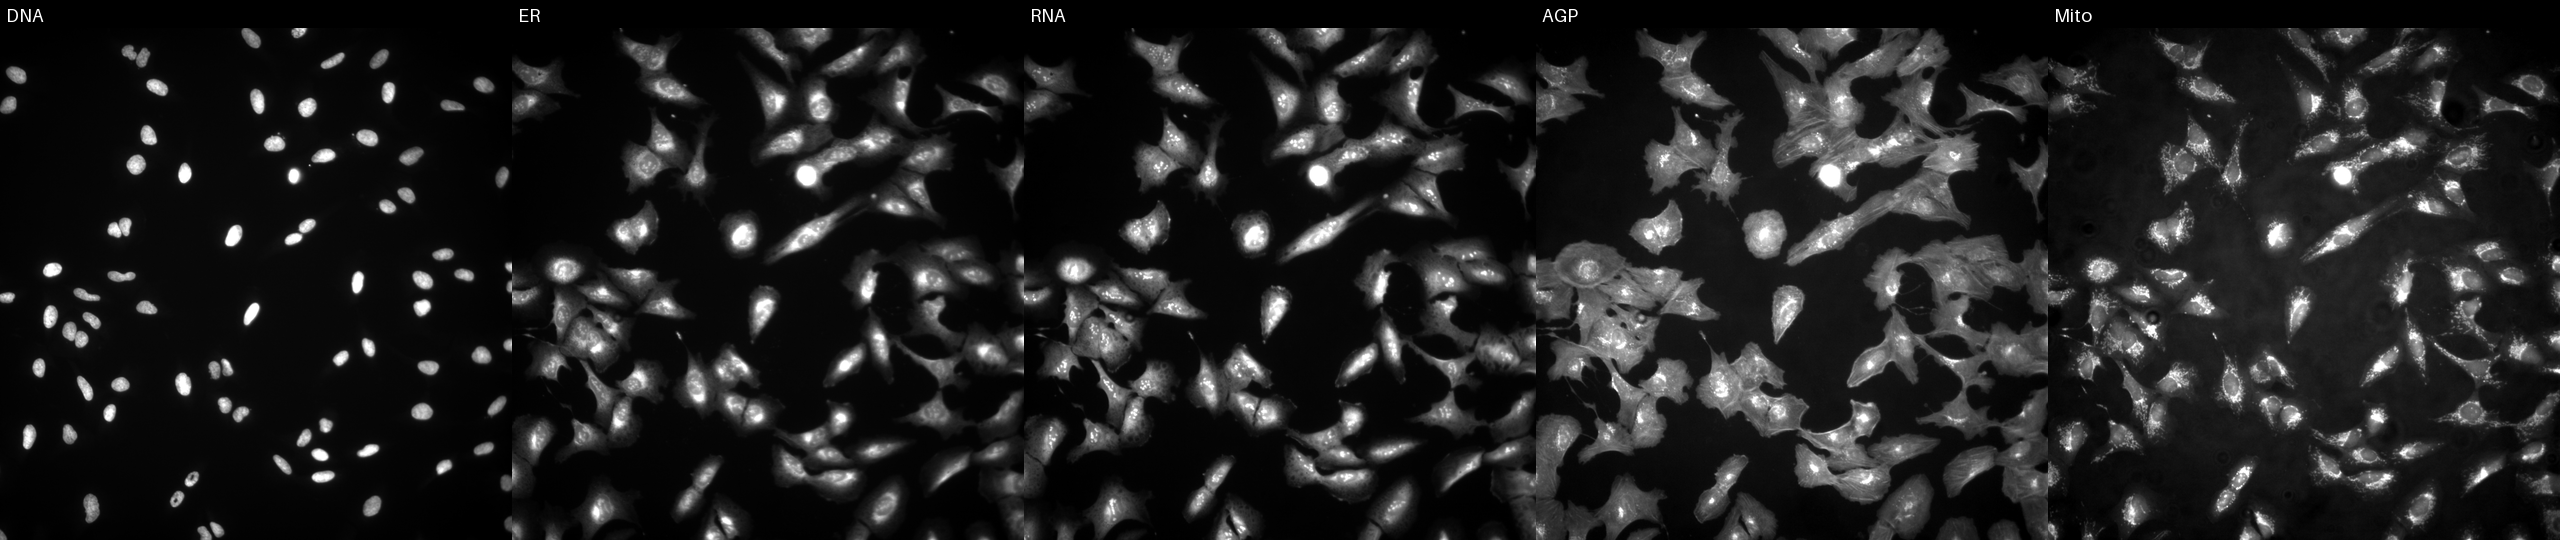
This image strip shows the five Cell Painting channels for a single field of U2OS cells untreated (empty-well control) (JUMP id JCP2022_999999). Channels (left→right): Hoechst 33342, concanavalin A, SYTO 14, phalloidin and WGA, MitoTracker.